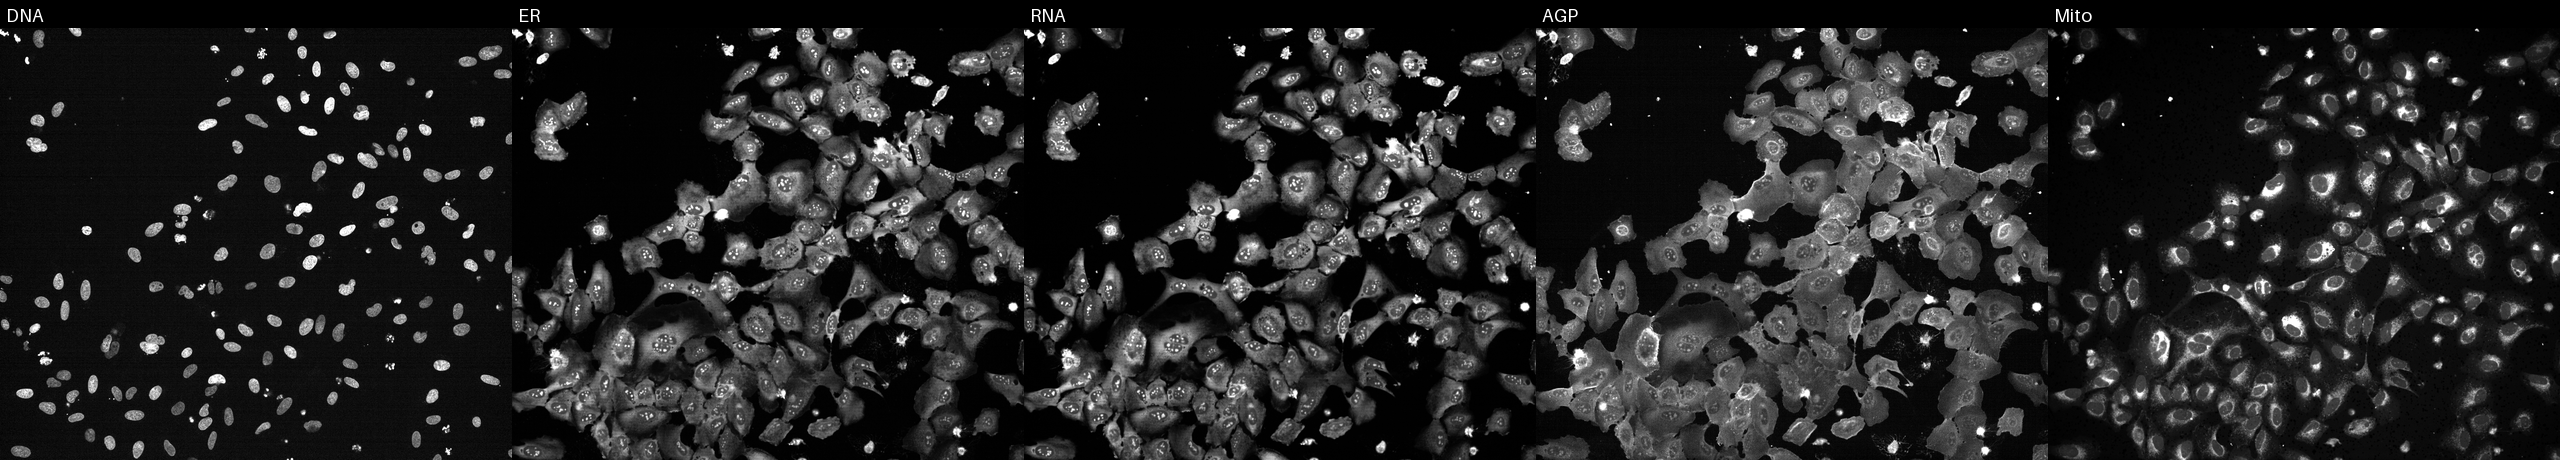
Five-channel Cell Painting image of U2OS cells exposed to the positive-control compound TC-S-7004. Channels (left→right): Hoechst 33342, concanavalin A, SYTO 14, phalloidin and WGA, MitoTracker. Source 13, plate CP-CC9-R2-02, well D24.